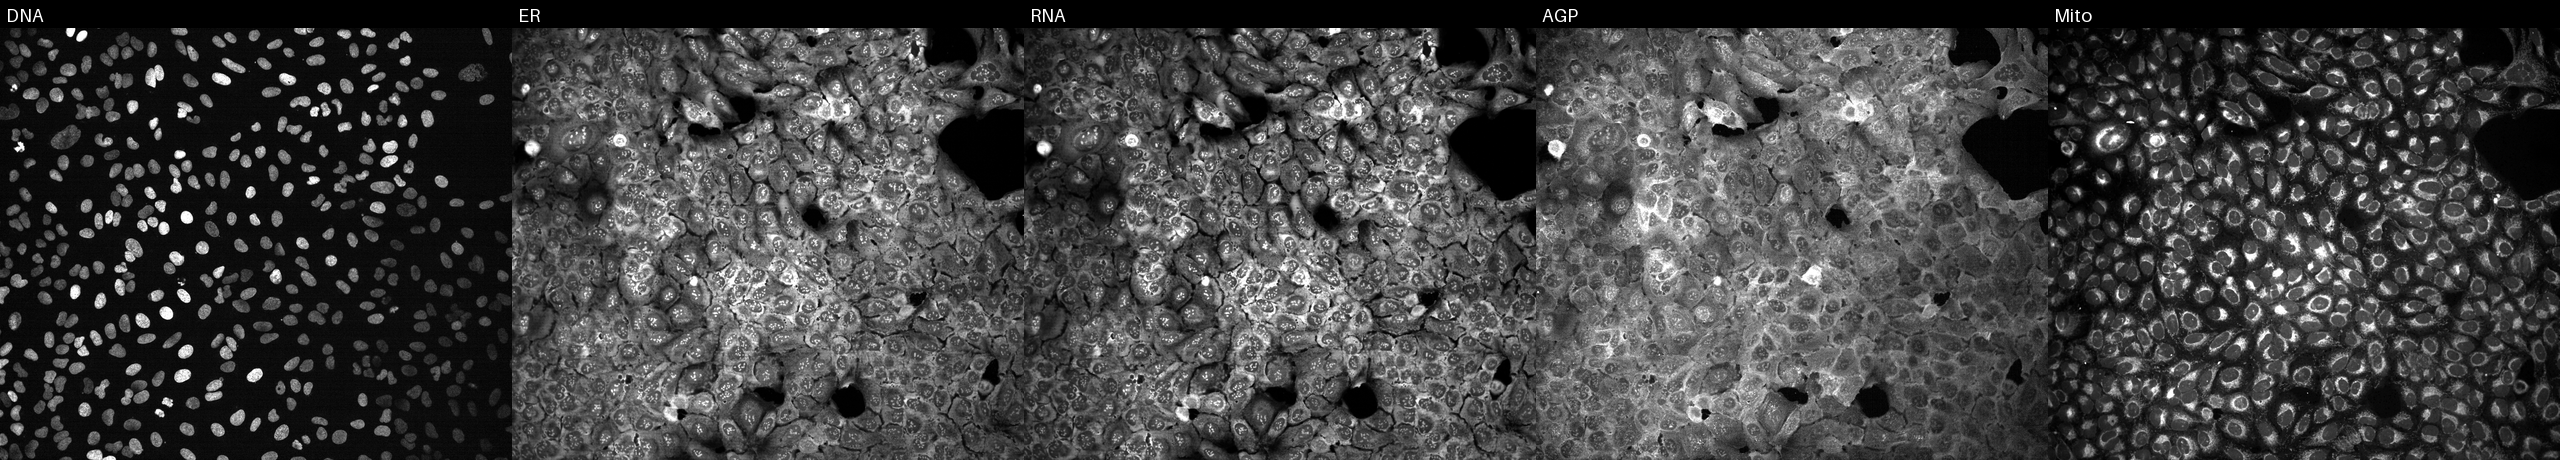
From left to right: DNA (nuclei); ER (endoplasmic reticulum); RNA (nucleoli and cytoplasmic RNA); AGP (actin cytoskeleton, Golgi, and plasma membrane); Mito (mitochondria). U2OS osteosarcoma cells CRISPR-edited to disrupt RAB35 (JUMP id JCP2022_805766). Cell Painting assay, JUMP-CP dataset.